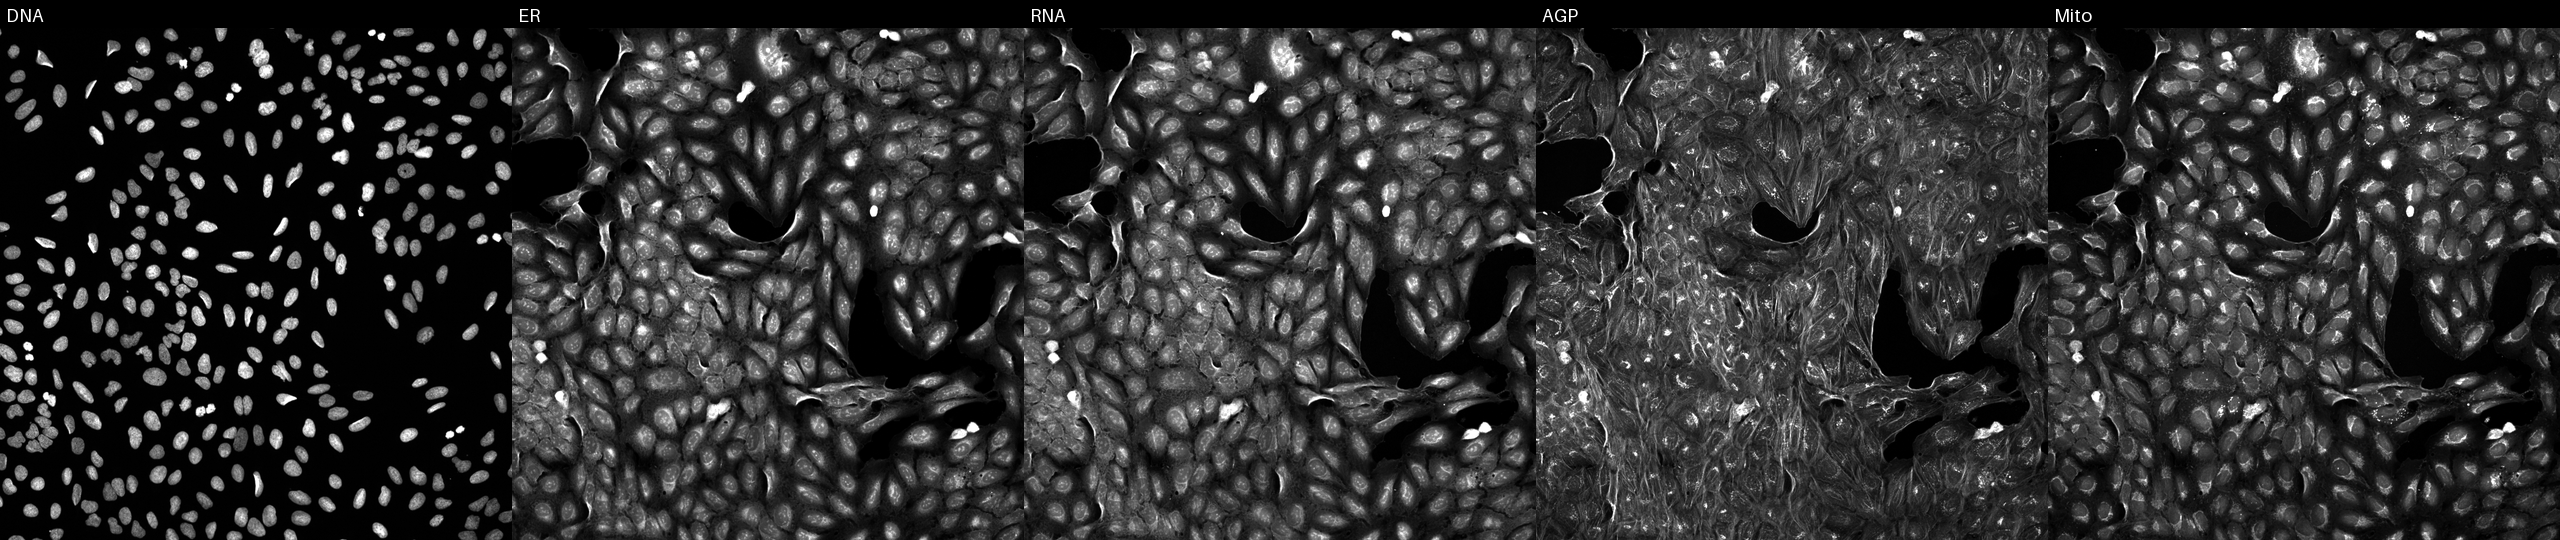
This image strip shows the five Cell Painting channels for a single field of U2OS cells perturbed with a small-molecule compound [SMILES: CCCCn1c(=O)[nH]c2c(C(=O)N3CCC4(CC3)OCCO4)snc2c1=O]. From left to right: DNA (nuclei); ER (endoplasmic reticulum); RNA (nucleoli and cytoplasmic RNA); AGP (actin cytoskeleton, Golgi, and plasma membrane); Mito (mitochondria).